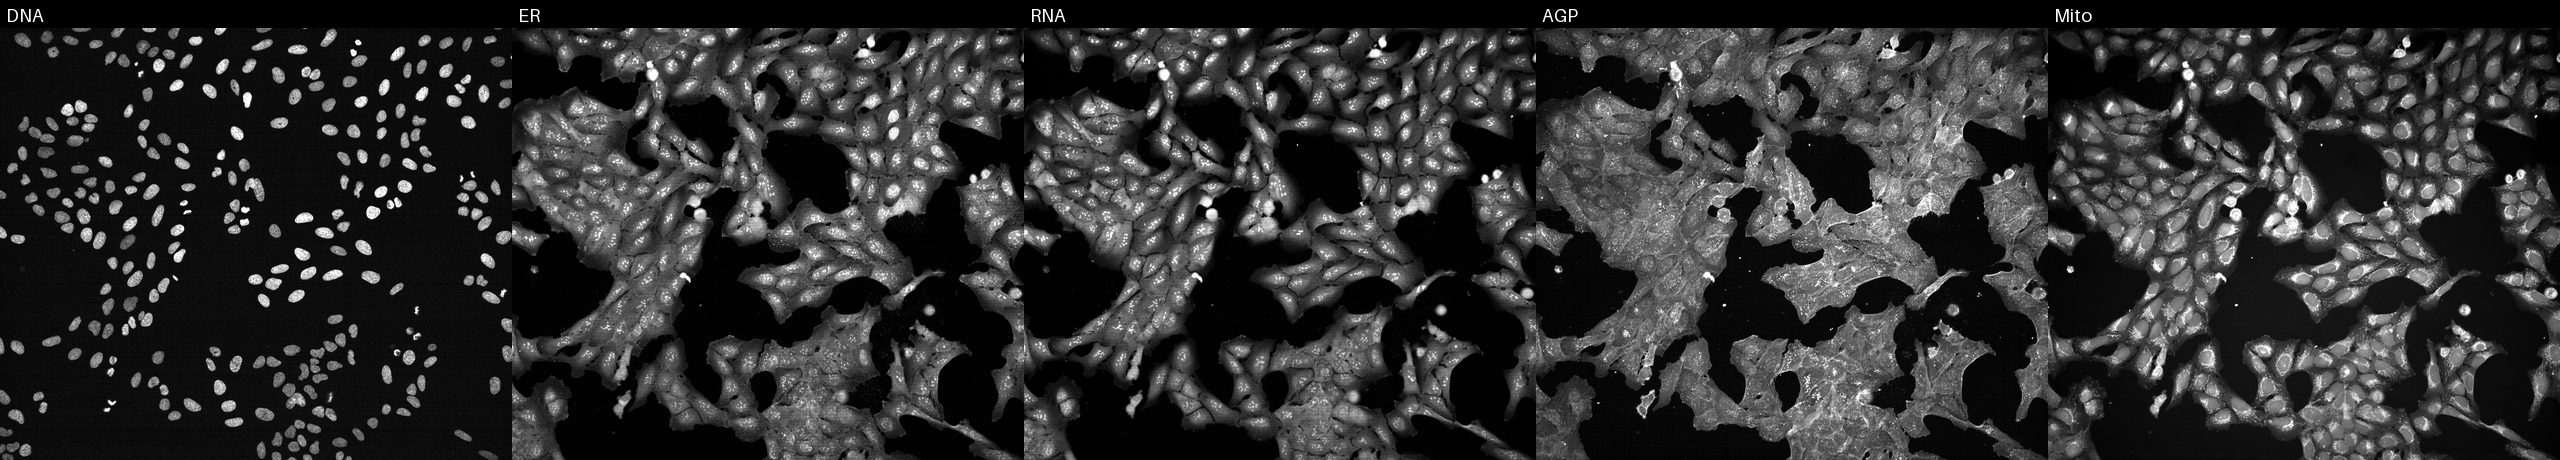
From left to right: DNA, ER, RNA, AGP, and Mito. U2OS osteosarcoma cells treated with a small-molecule compound (InChIKey RYEFFICCPKWYML-UHFFFAOYSA-N). Cell Painting assay, JUMP-CP dataset.